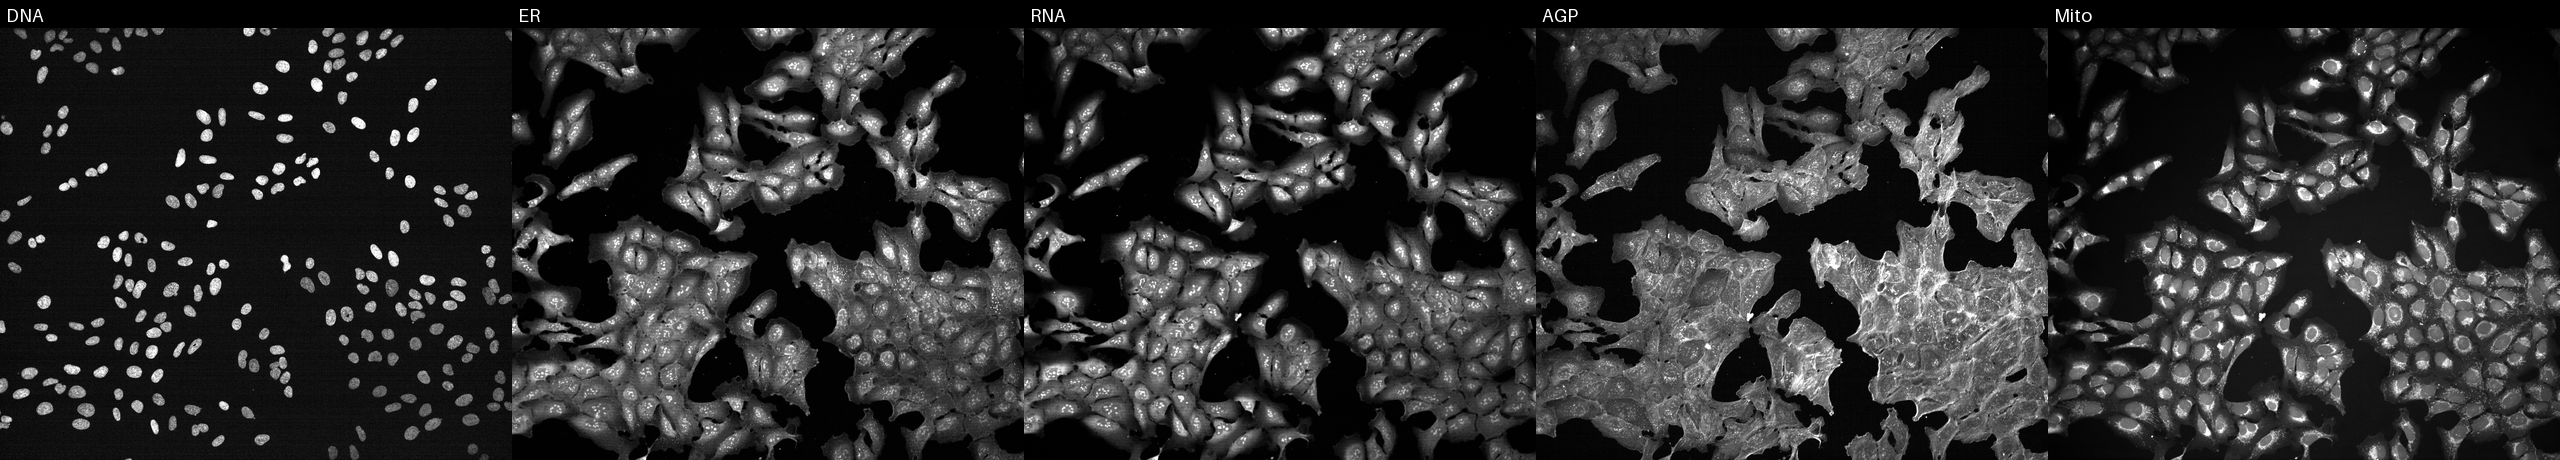
This image strip shows the five Cell Painting channels for a single field of U2OS cells treated with a small-molecule compound (JUMP id JCP2022_002118). From left to right: DNA (nuclei); ER (endoplasmic reticulum); RNA (nucleoli and cytoplasmic RNA); AGP (actin cytoskeleton, Golgi, and plasma membrane); Mito (mitochondria).